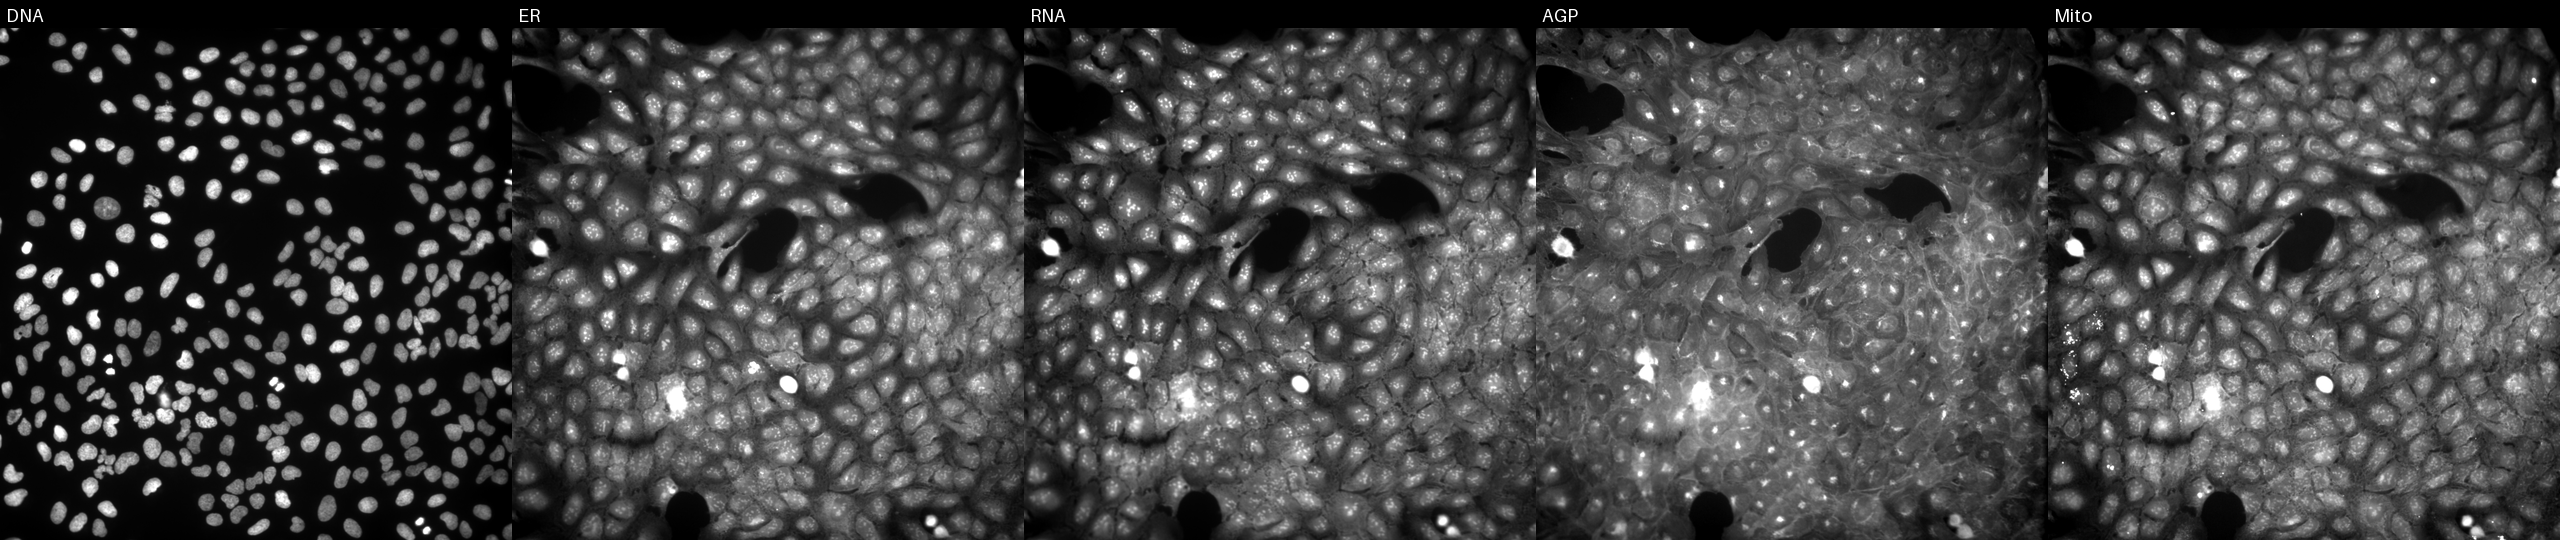
Channels (left→right): DNA (nuclei); ER (endoplasmic reticulum); RNA (nucleoli and cytoplasmic RNA); AGP (actin cytoskeleton, Golgi, and plasma membrane); Mito (mitochondria). U2OS osteosarcoma cells treated with a small-molecule compound (InChIKey WNZNKDYDTQXXFU-UHFFFAOYSA-N) (JUMP id JCP2022_100027). Cell Painting assay, JUMP-CP dataset. Source 9, plate GR00003381, well Z15.